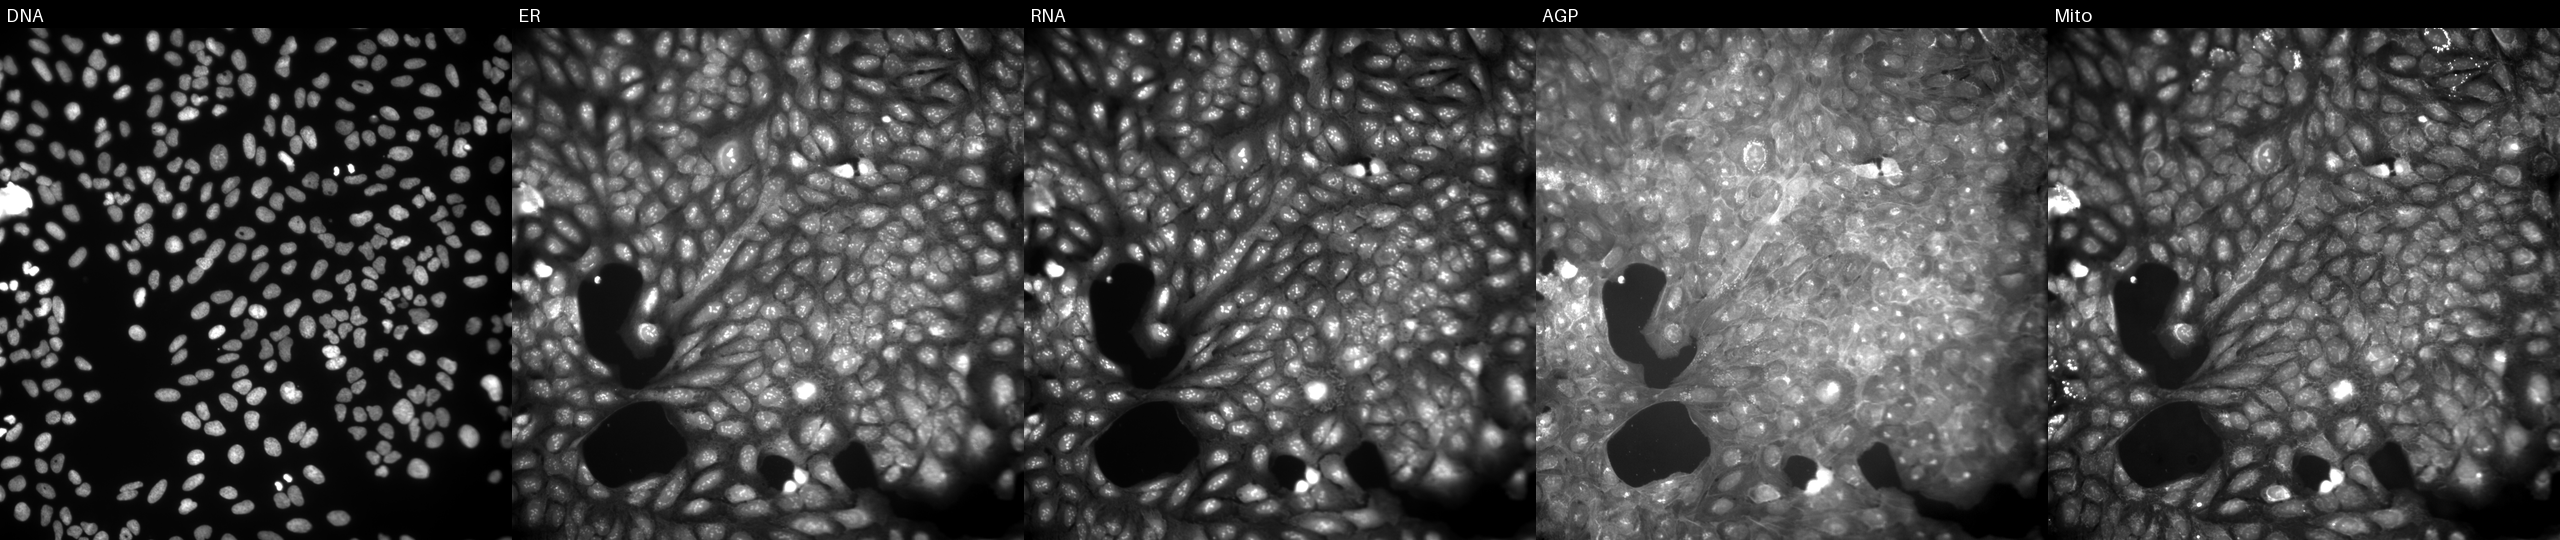
High-content fluorescence microscopy (Cell Painting). Cell line: U2OS. Perturbation: treated with a small-molecule compound (InChIKey ORXVESIKPBYBMC-UHFFFAOYSA-N) [SMILES: COc1ccc(-n2c(C=Cc3ccc4c(c3)OCO4)nc3ccccc3c2=O)cc1]. Panels show, left to right, Hoechst 33342, concanavalin A, SYTO 14, phalloidin and WGA, MitoTracker. Source 9, plate GR00003382, well X44.